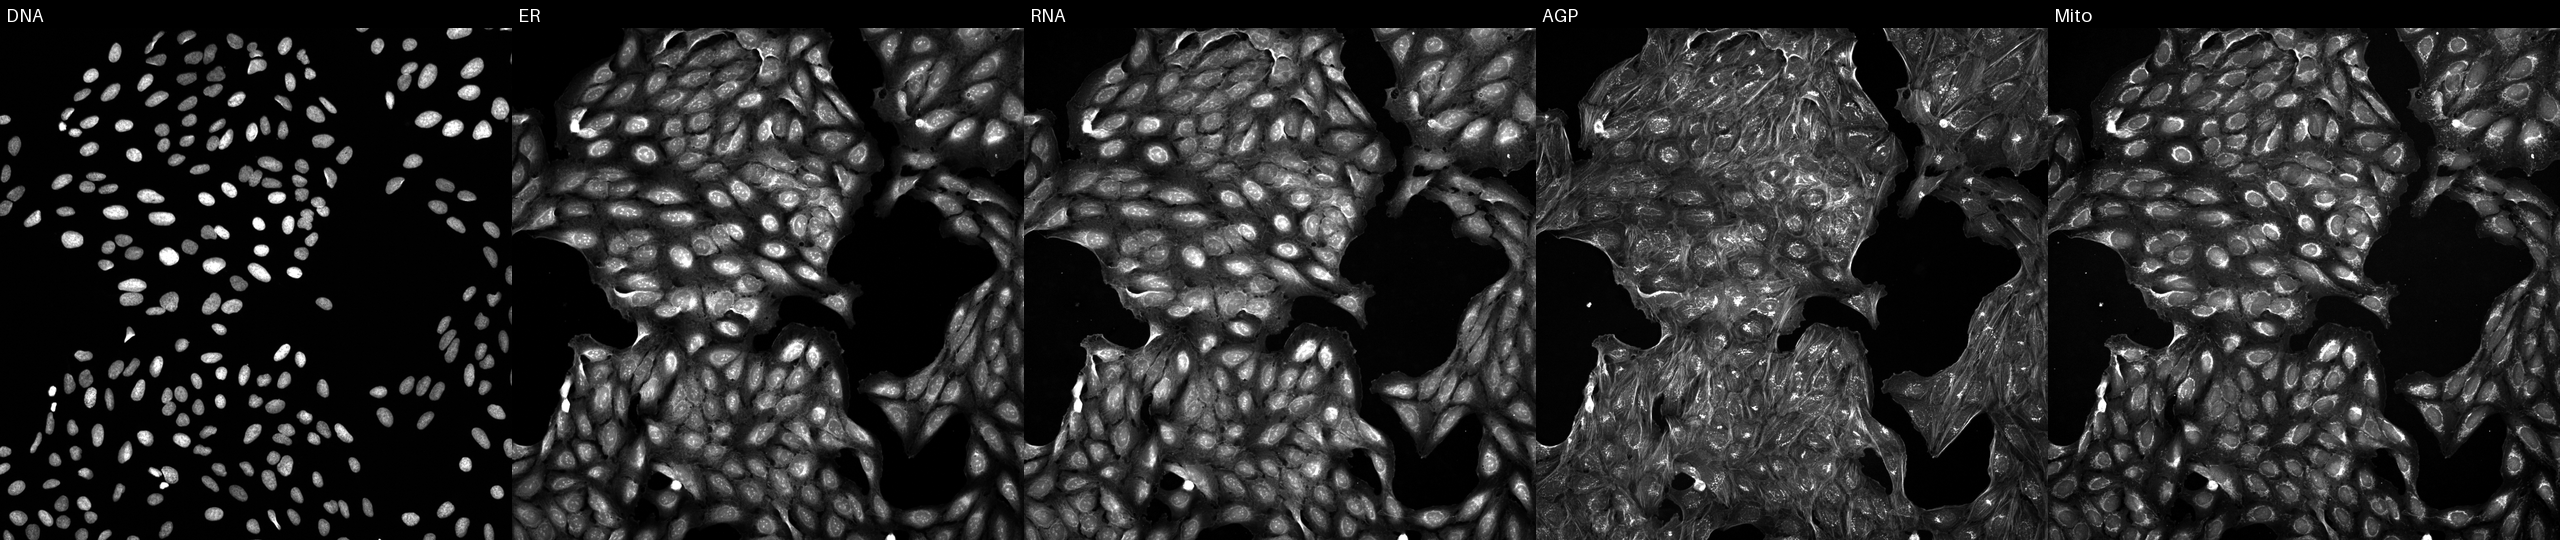
Channels (left→right): DNA (nuclei); ER (endoplasmic reticulum); RNA (nucleoli and cytoplasmic RNA); AGP (actin cytoskeleton, Golgi, and plasma membrane); Mito (mitochondria). U2OS osteosarcoma cells exposed to the positive-control compound dexamethasone (JUMP id JCP2022_025848). Cell Painting assay, JUMP-CP dataset. Source 5, plate APTJUM106, well C01.